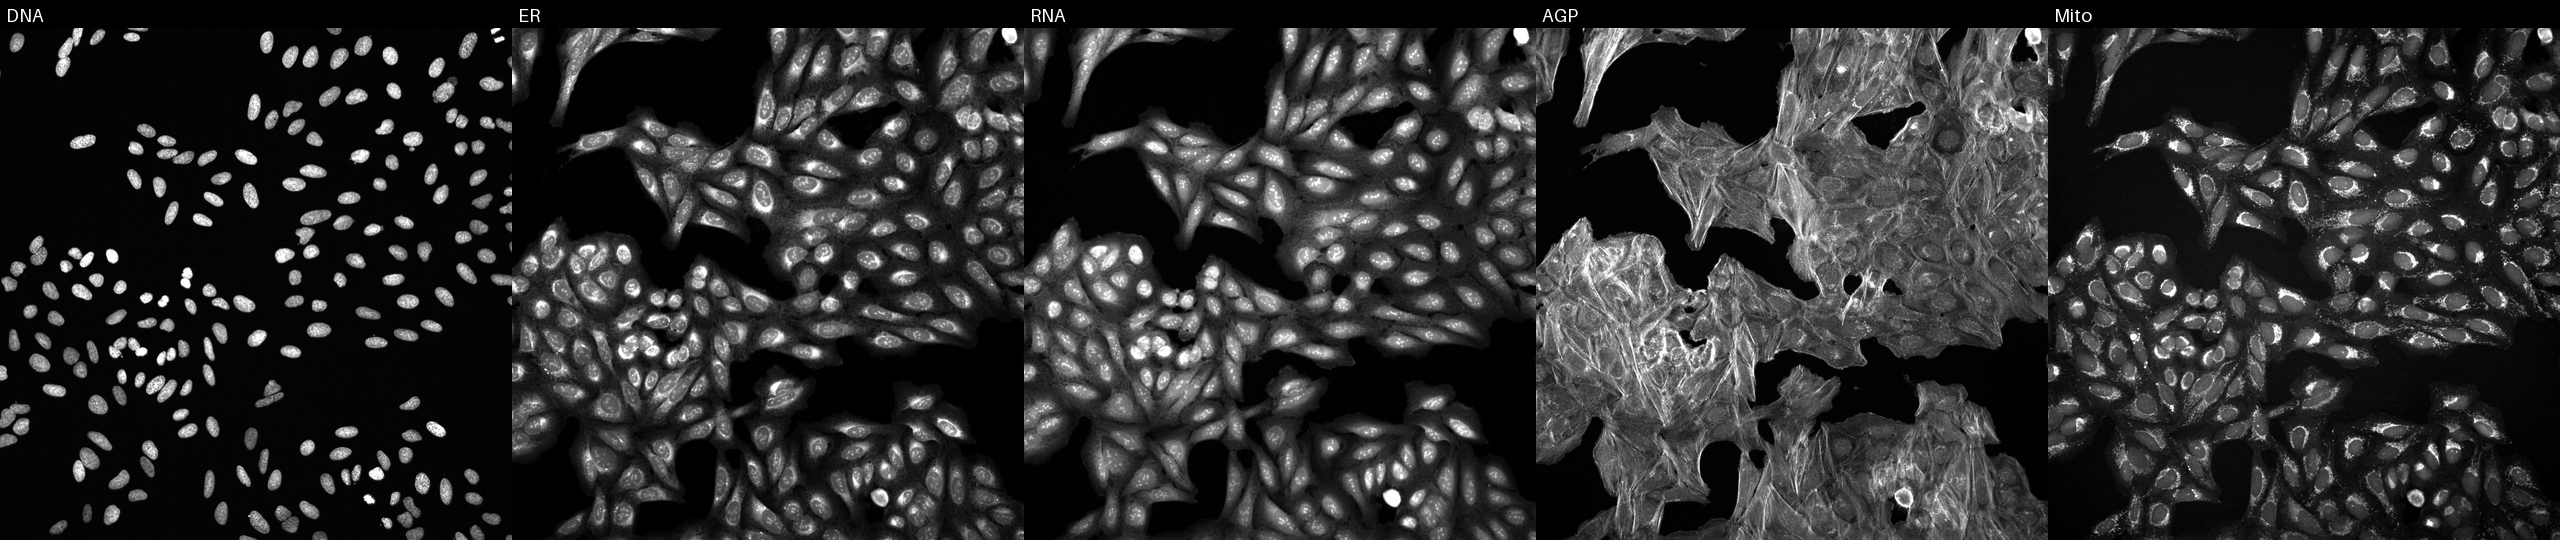
Five-channel Cell Painting image of U2OS cells treated with a small-molecule compound (InChIKey JYYQAILVCFGHGN-UHFFFAOYSA-N) (JUMP id JCP2022_043052). Panels show, left to right, DNA (nuclei); ER (endoplasmic reticulum); RNA (nucleoli and cytoplasmic RNA); AGP (actin cytoskeleton, Golgi, and plasma membrane); Mito (mitochondria).